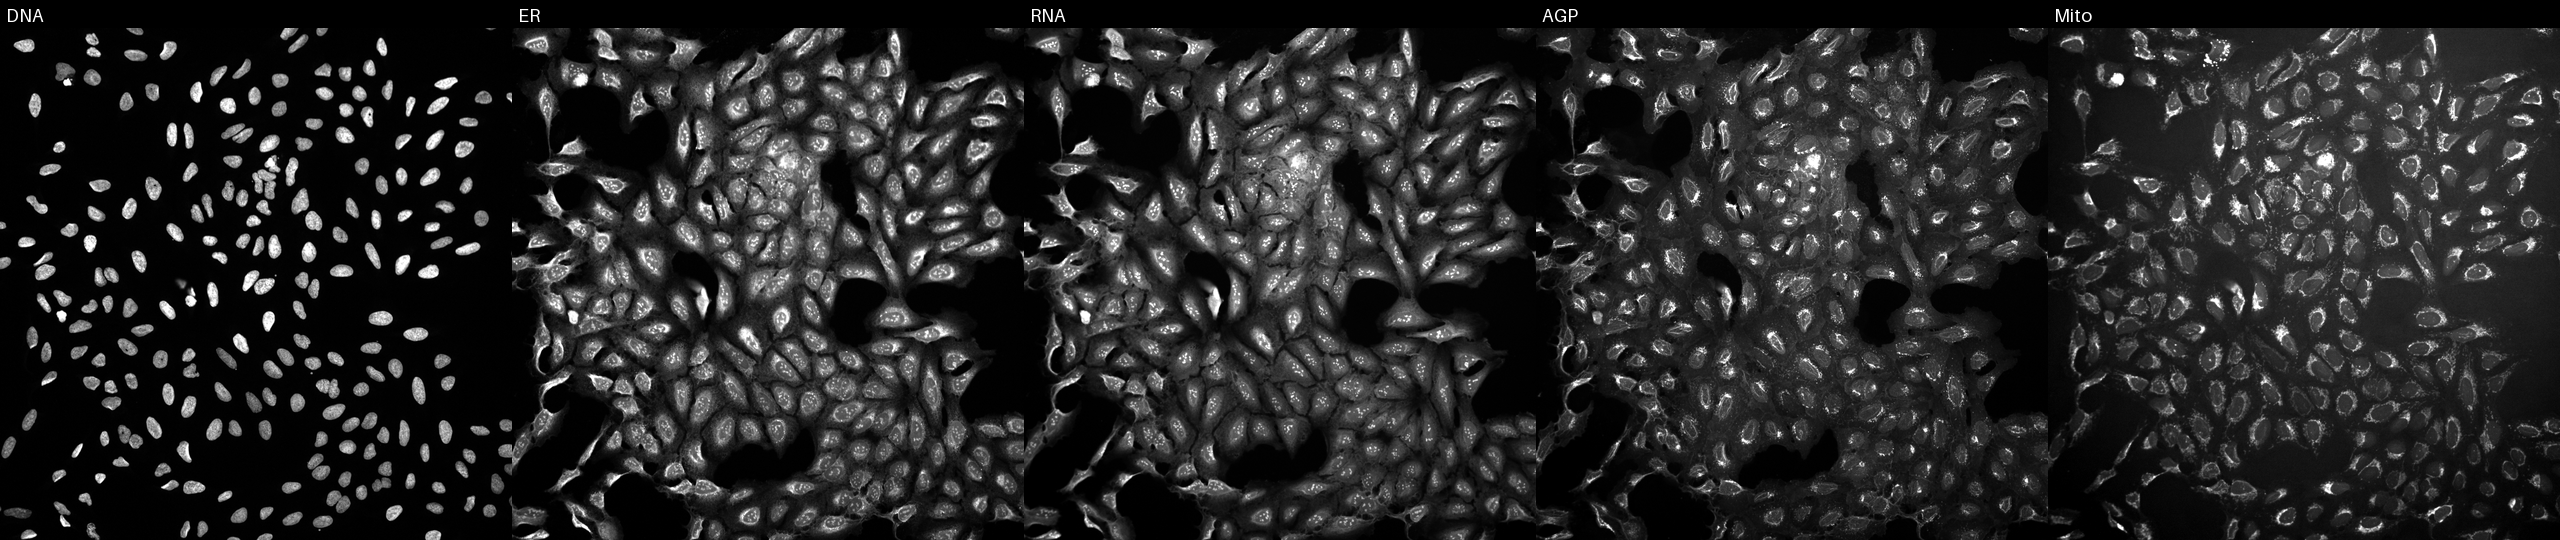
Five-channel Cell Painting image of U2OS cells treated with DMSO vehicle only (negative control). Panels show, left to right, DNA (nuclei); ER (endoplasmic reticulum); RNA (nucleoli and cytoplasmic RNA); AGP (actin cytoskeleton, Golgi, and plasma membrane); Mito (mitochondria). Source 10, plate Dest210803-153958, well D09.